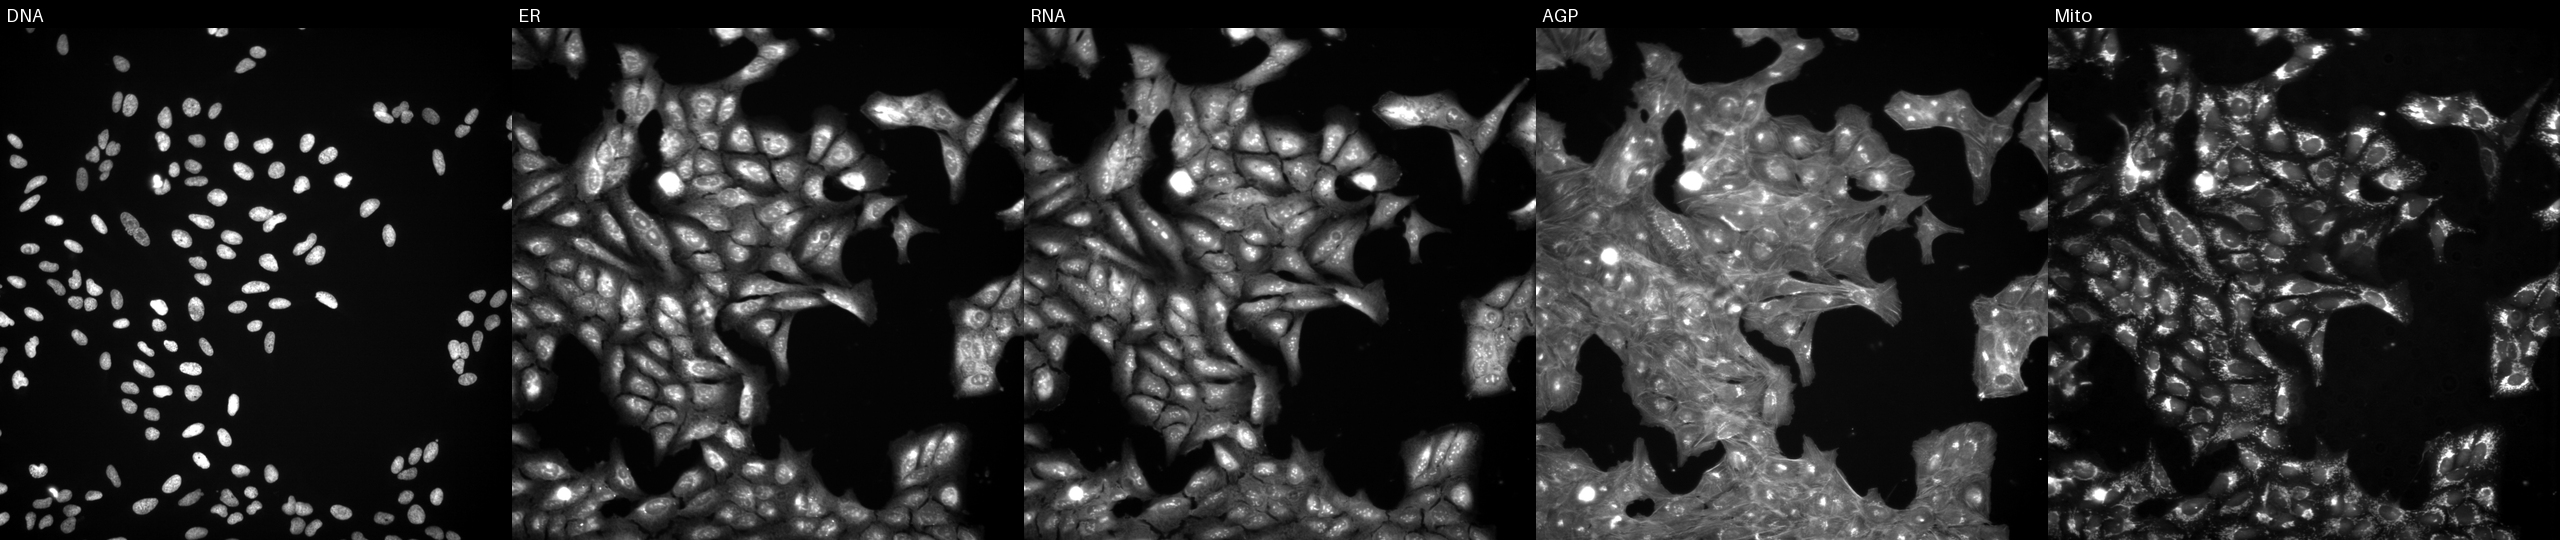
This image strip shows the five Cell Painting channels for a single field of U2OS cells untreated (empty-well control). From left to right: Hoechst 33342, concanavalin A, SYTO 14, phalloidin and WGA, MitoTracker.